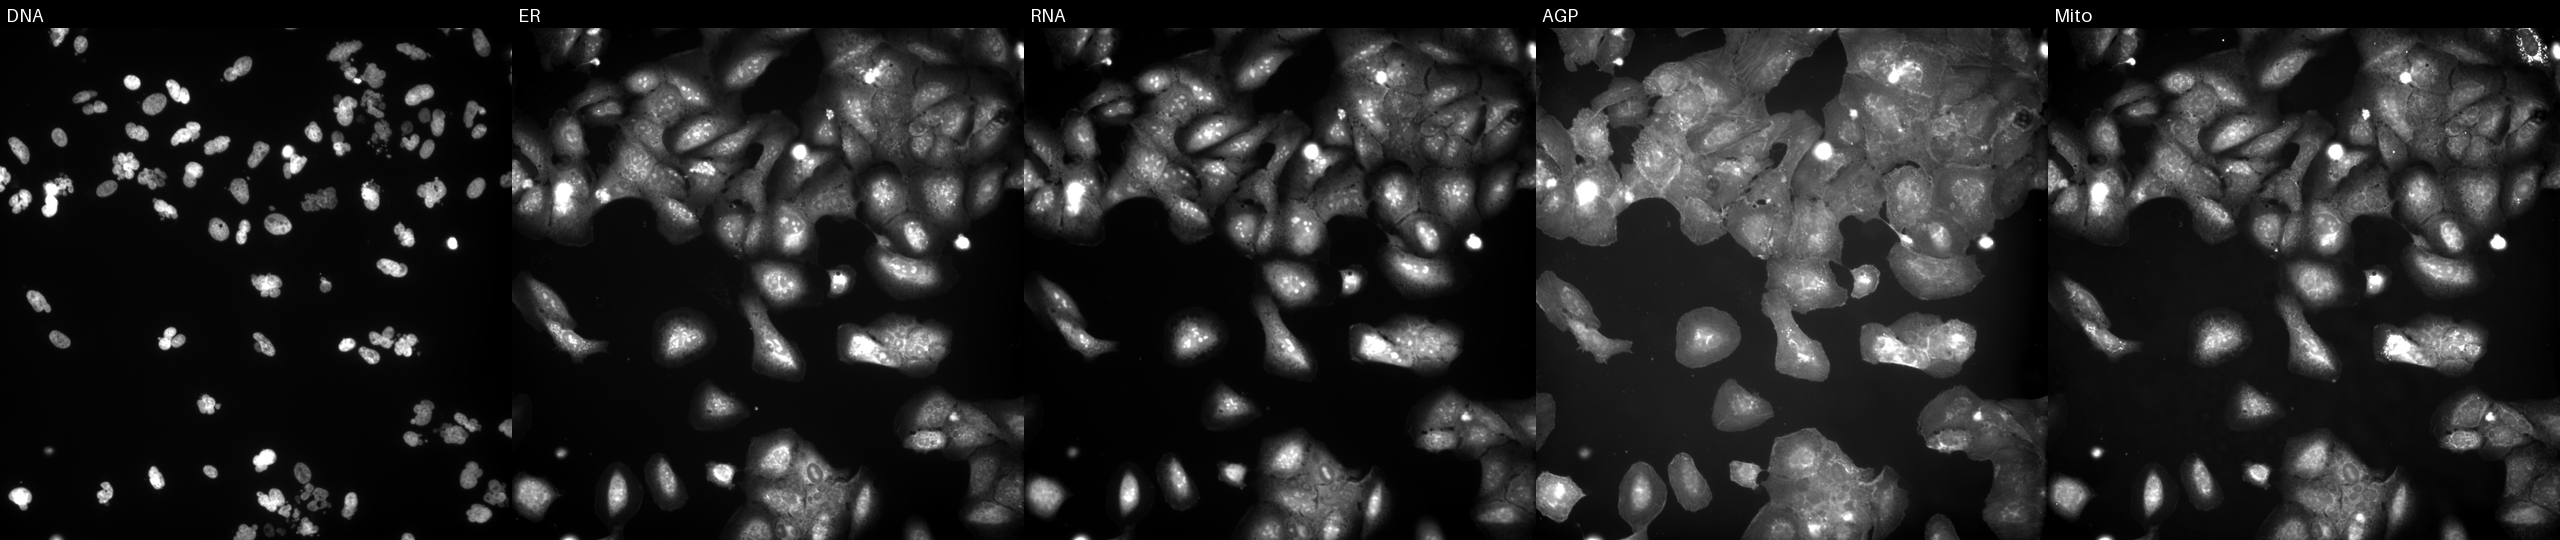
This image strip shows the five Cell Painting channels for a single field of U2OS cells perturbed with a small-molecule compound (JUMP id JCP2022_101701). From left to right: DNA, ER, RNA, AGP, and Mito.